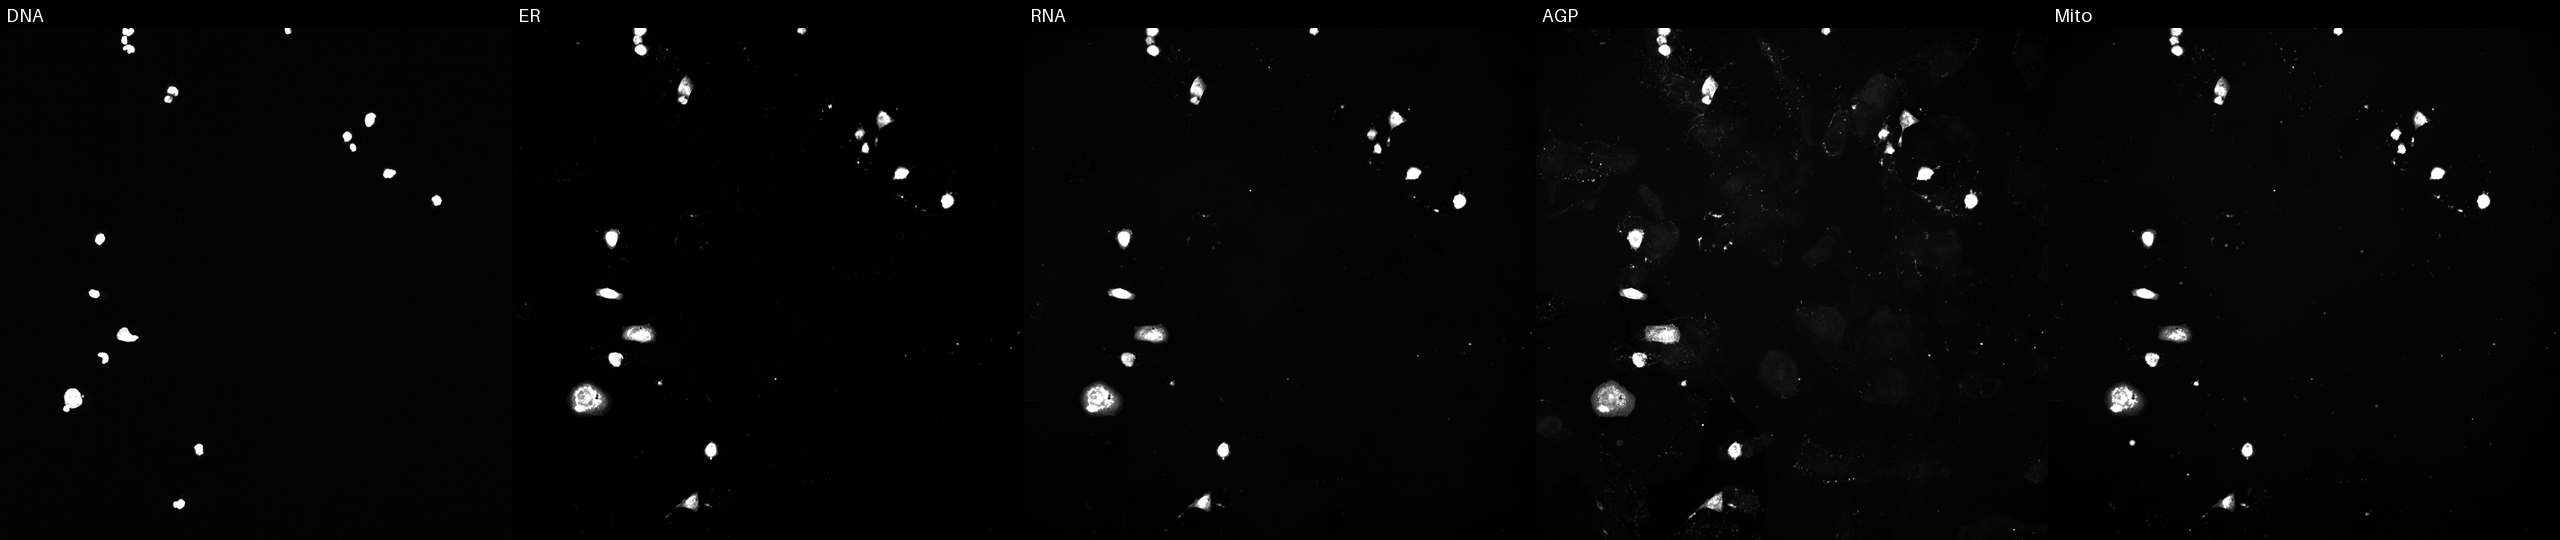
Five-channel Cell Painting image of U2OS cells perturbed with a small-molecule compound (InChIKey PKCYYPHSCUSQDK-UHFFFAOYSA-N) [SMILES: Cc1ccc(C=C2CNCC(=Cc3ccc(C)cc3)C2=O)cc1]. The five panels, left to right, show Hoechst 33342, concanavalin A, SYTO 14, phalloidin and WGA, MitoTracker. Source 5, plate ACPJUM032, well G18.